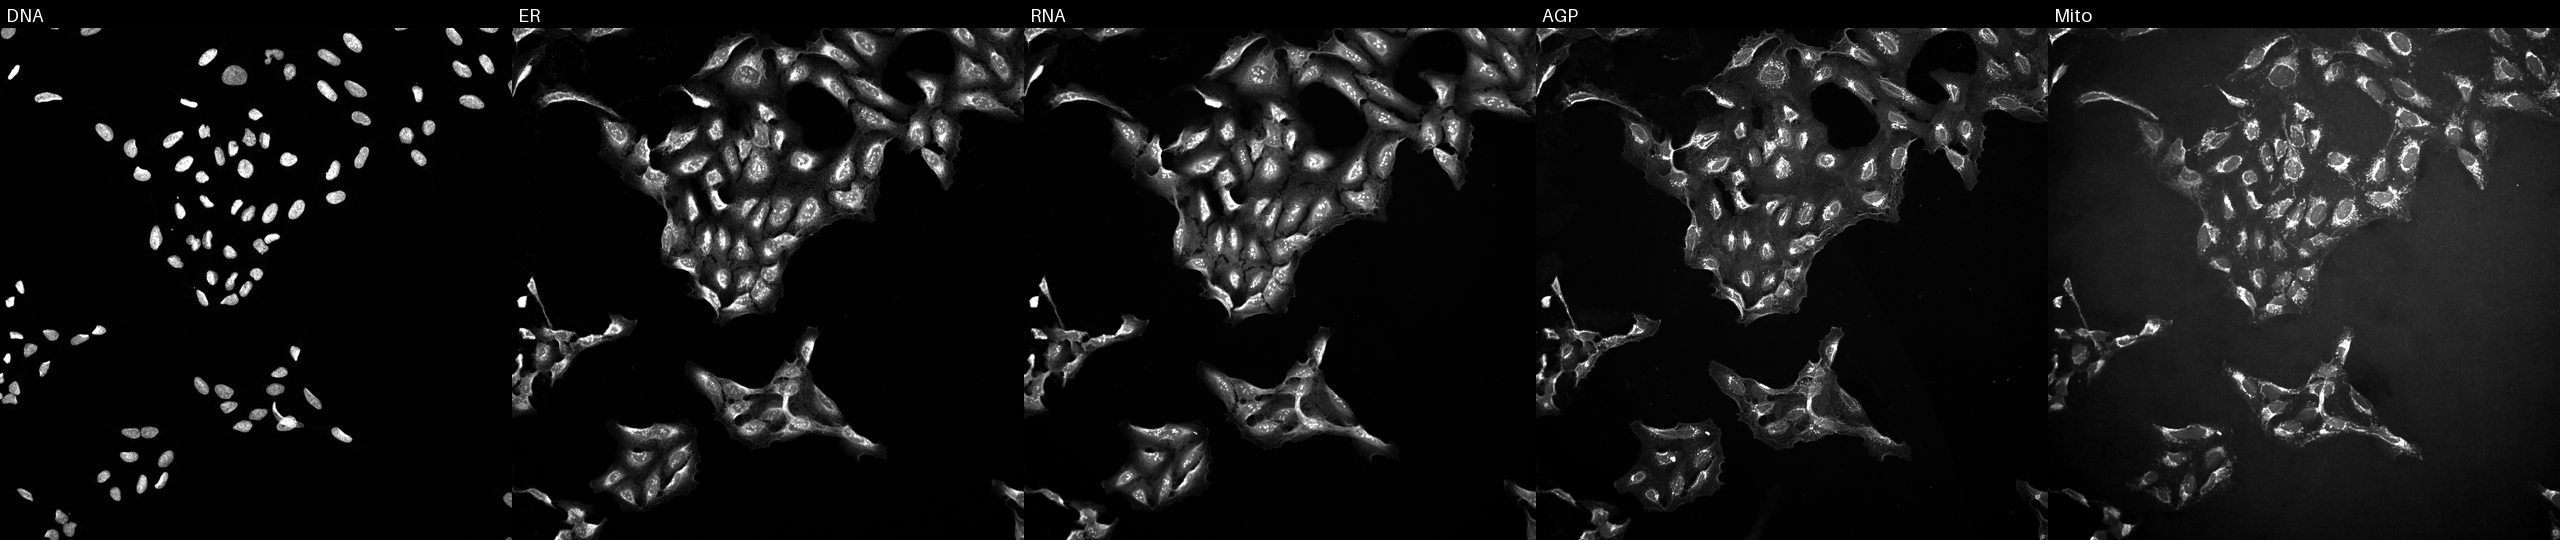
U2OS cells, Cell Painting assay, treated with DMSO vehicle only (negative control) (JUMP id JCP2022_033924). Channels (left→right): DNA, ER, RNA, AGP, and Mito. Each panel is percentile-stretched 16-bit fluorescence. Source 10, plate Dest210803-153958, well H02.